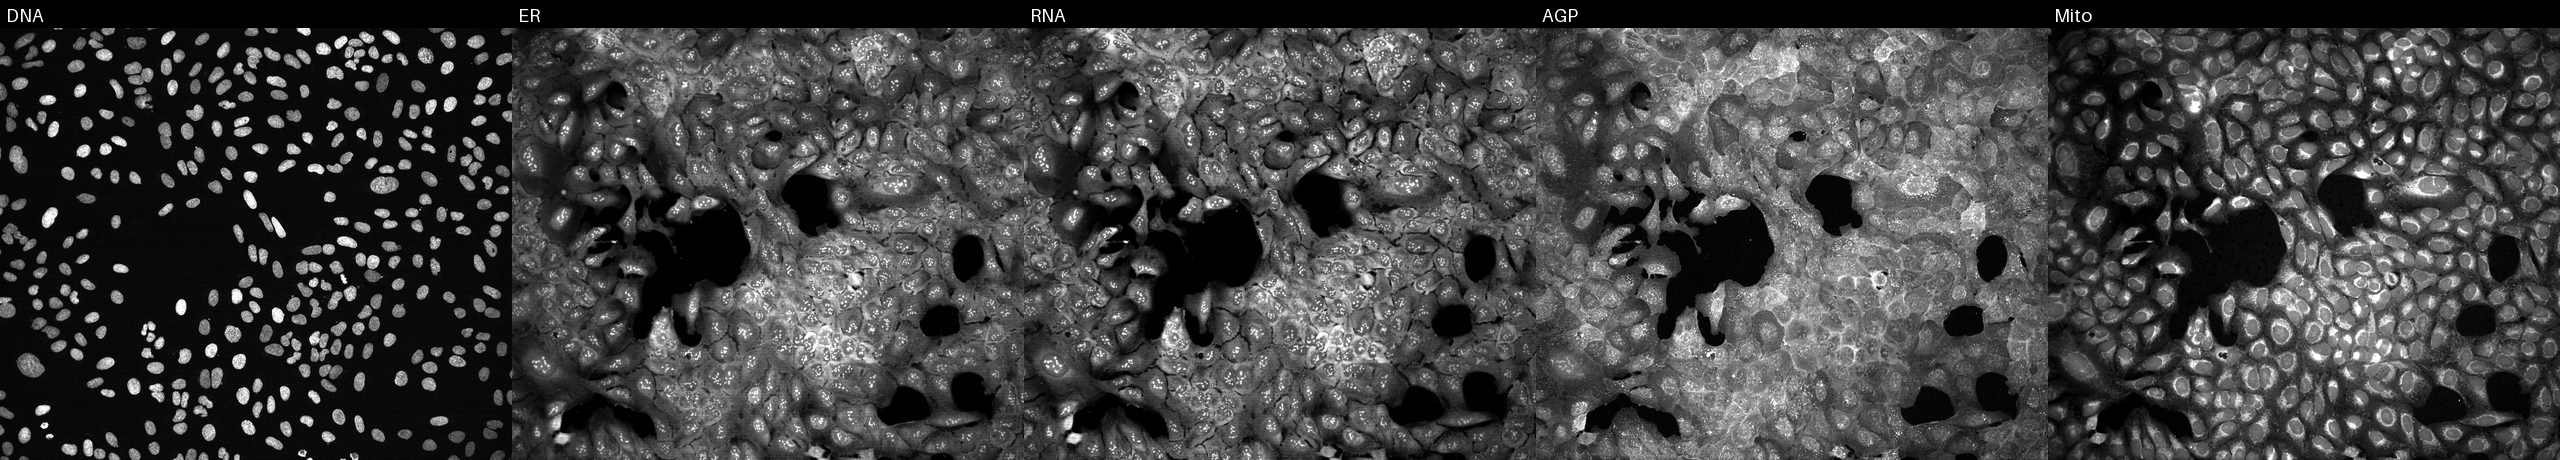
This image strip shows the five Cell Painting channels for a single field of U2OS cells following CRISPR knockout of NGFR. Panels show, left to right, DNA (nuclei); ER (endoplasmic reticulum); RNA (nucleoli and cytoplasmic RNA); AGP (actin cytoskeleton, Golgi, and plasma membrane); Mito (mitochondria).